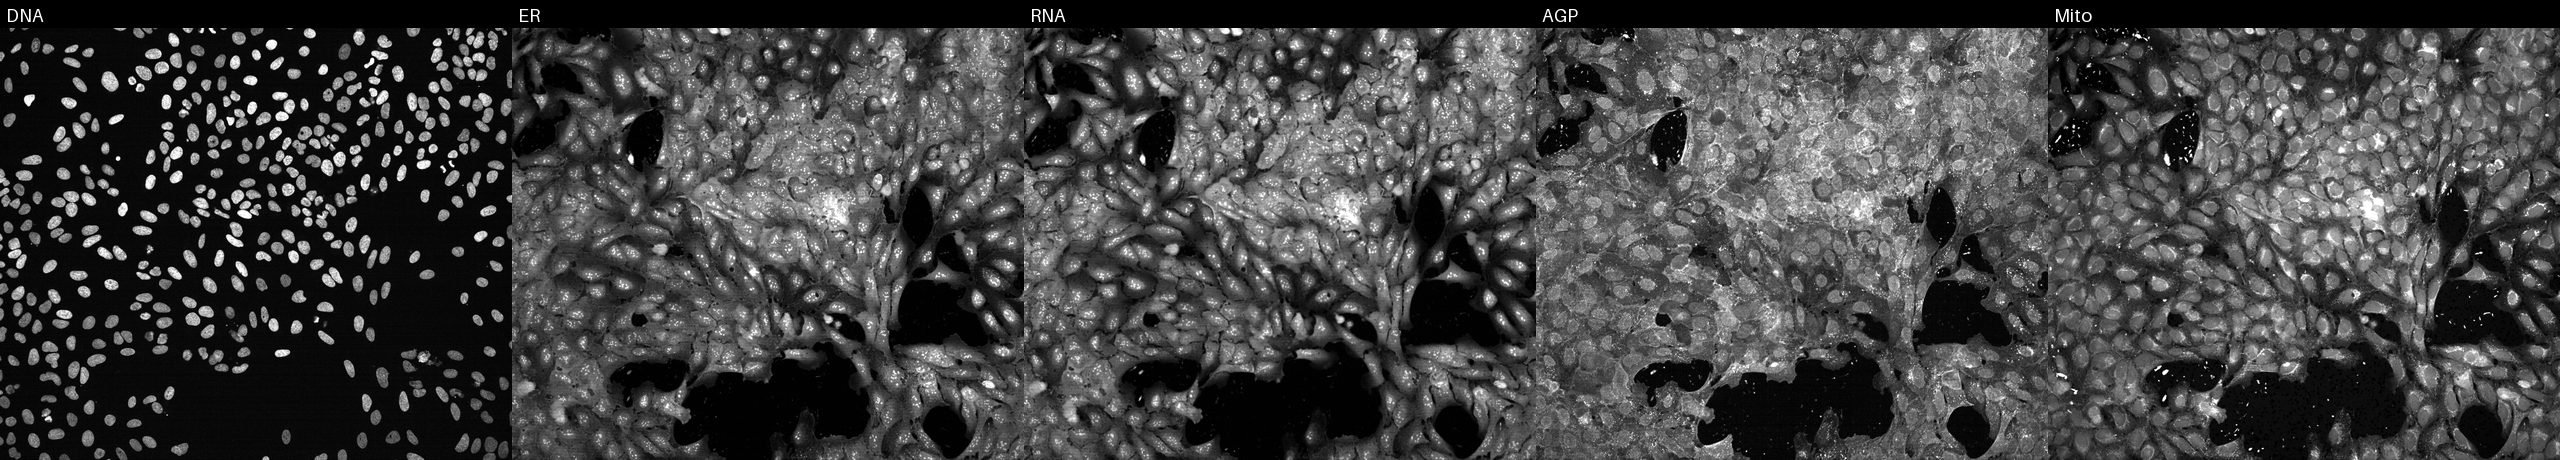
U2OS cells, Cell Painting assay, treated with dexamethasone (positive-control compound) (JUMP id JCP2022_025848). Channels (left→right): Hoechst 33342, concanavalin A, SYTO 14, phalloidin and WGA, MitoTracker. Each panel is percentile-stretched 16-bit fluorescence.